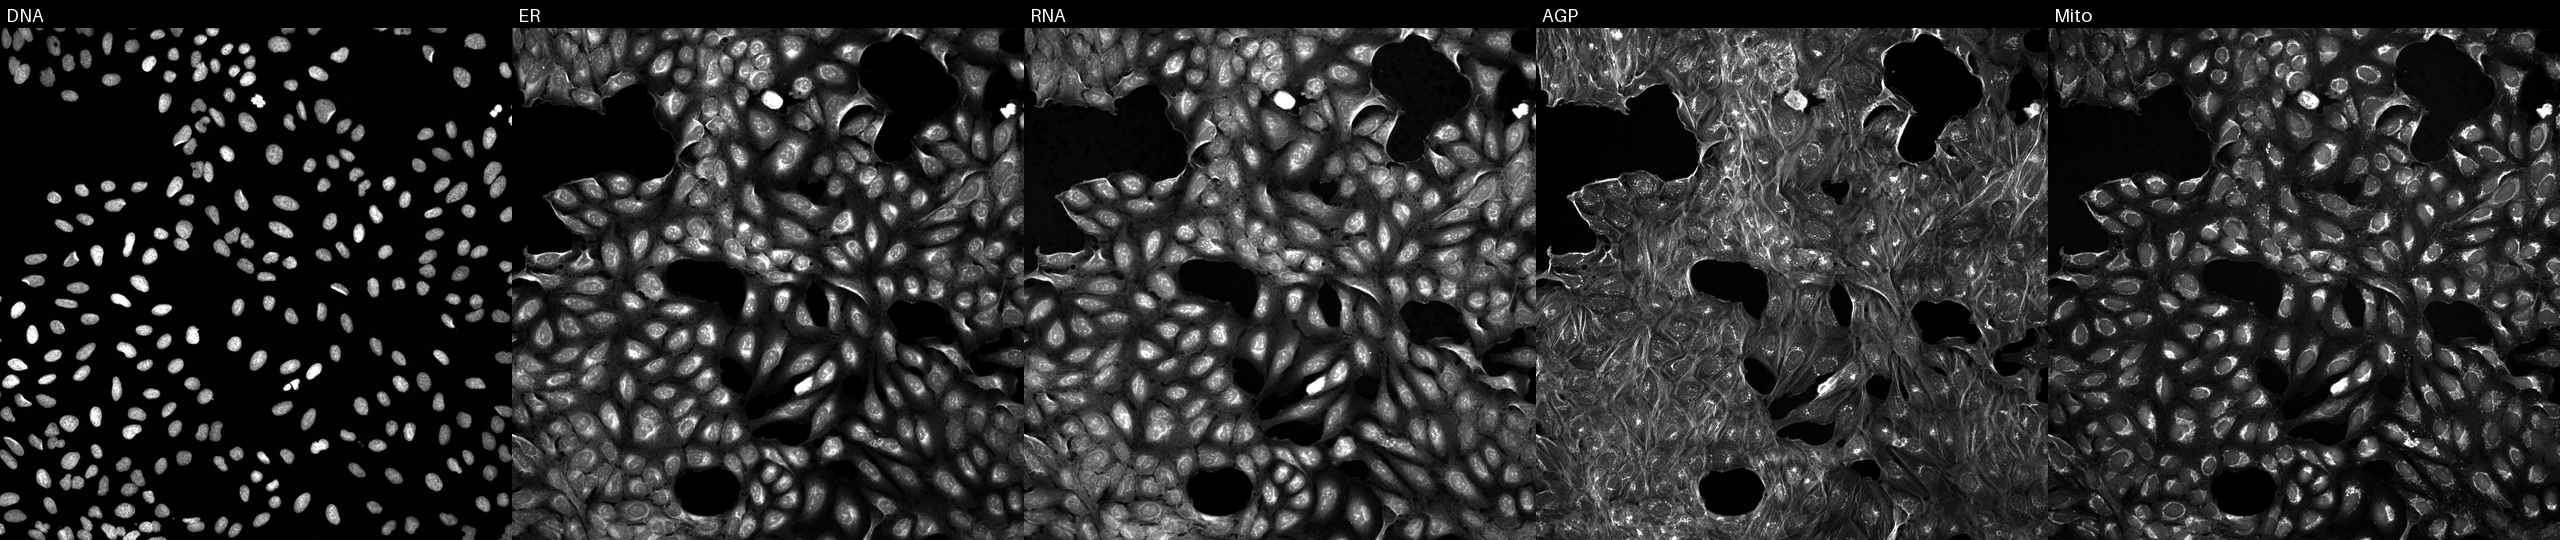
Panels show, left to right, DNA, ER, RNA, AGP, and Mito. U2OS osteosarcoma cells treated with a small-molecule compound [SMILES: C=C(C)C1C2OC(=O)C1C1(O)CC3OC34C(=O)OC2C14C] (JUMP id JCP2022_068838). Cell Painting assay, JUMP-CP dataset. Source 5, plate ACPJUM012, well C05.